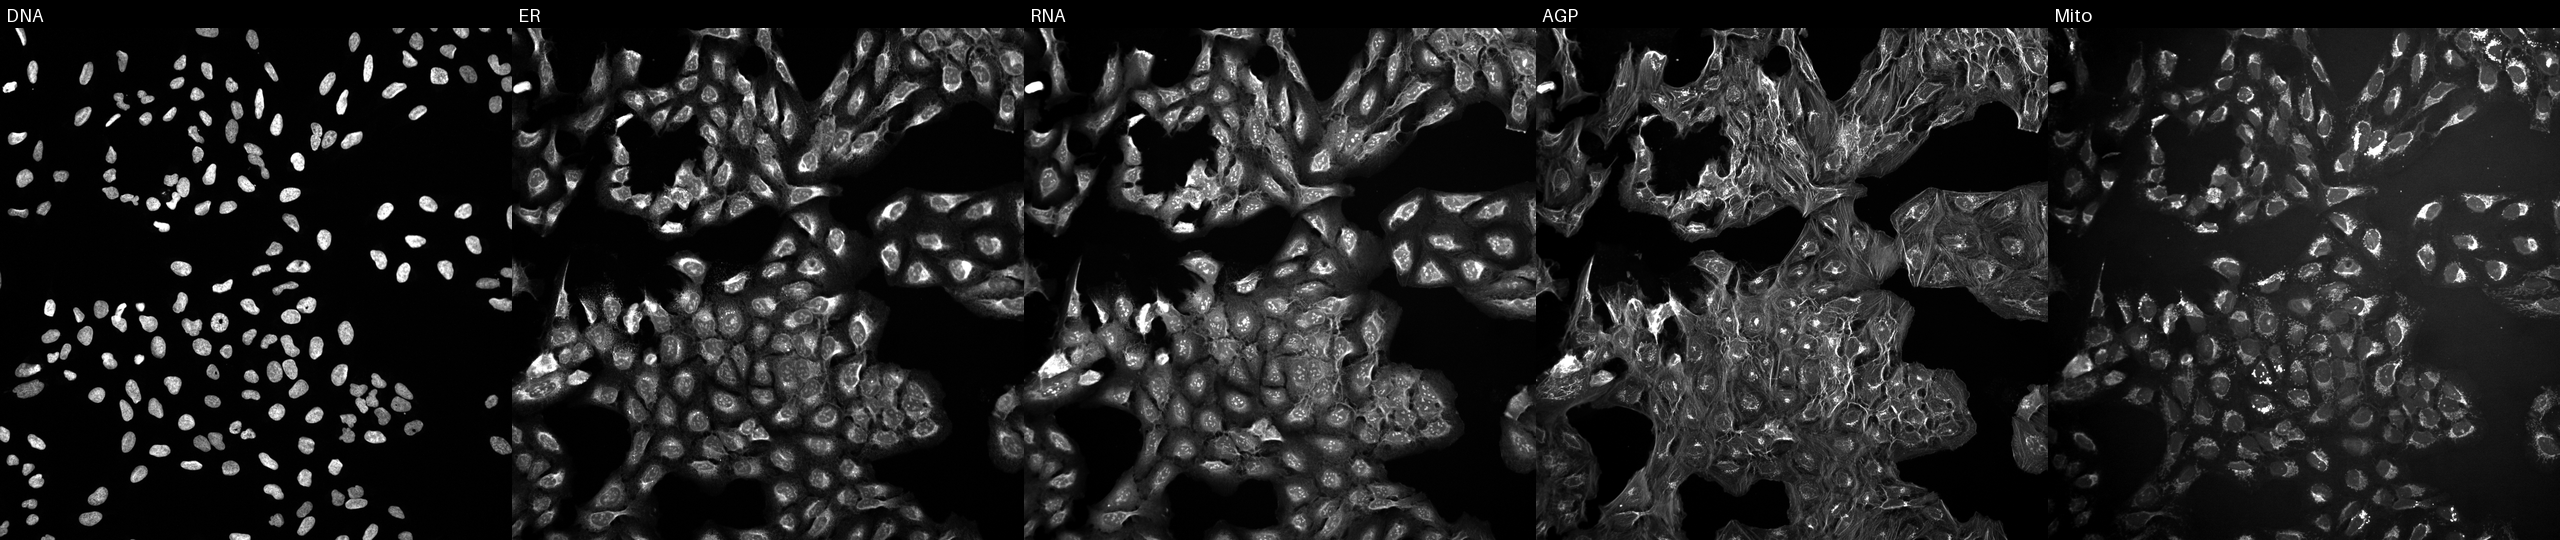
From left to right: DNA (nuclei); ER (endoplasmic reticulum); RNA (nucleoli and cytoplasmic RNA); AGP (actin cytoskeleton, Golgi, and plasma membrane); Mito (mitochondria). U2OS osteosarcoma cells in an empty control well (no perturbation) (JUMP id JCP2022_999999). Cell Painting assay, JUMP-CP dataset.